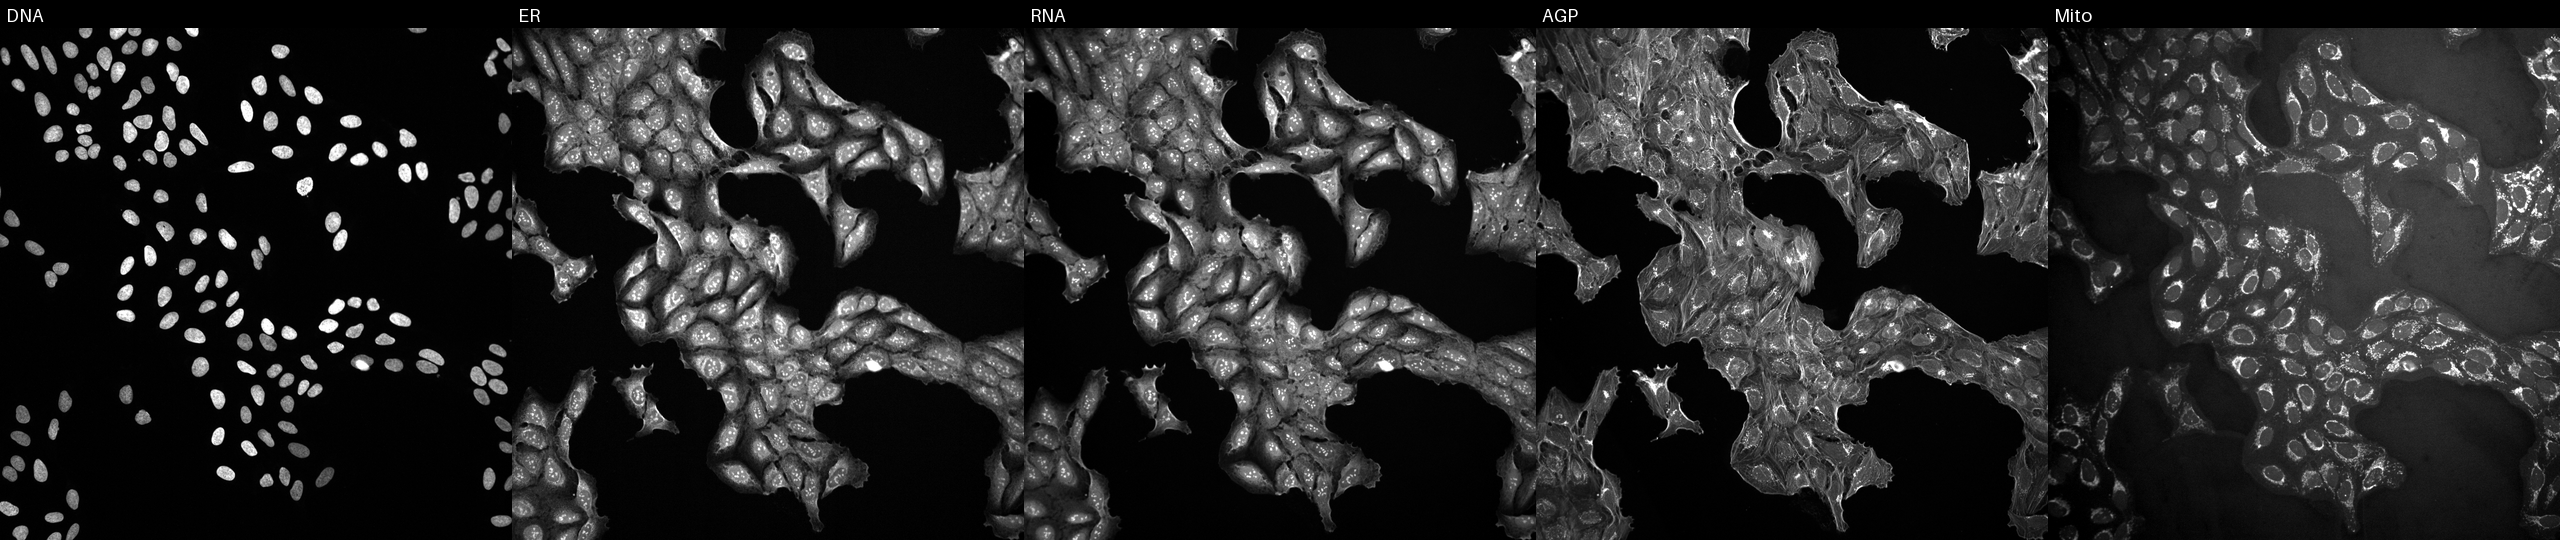
U2OS cells, Cell Painting assay, treated with a small-molecule compound. The five panels, left to right, show DNA (nuclei); ER (endoplasmic reticulum); RNA (nucleoli and cytoplasmic RNA); AGP (actin cytoskeleton, Golgi, and plasma membrane); Mito (mitochondria). Each panel is percentile-stretched 16-bit fluorescence. Source 10, plate Dest210531-152149, well P17.